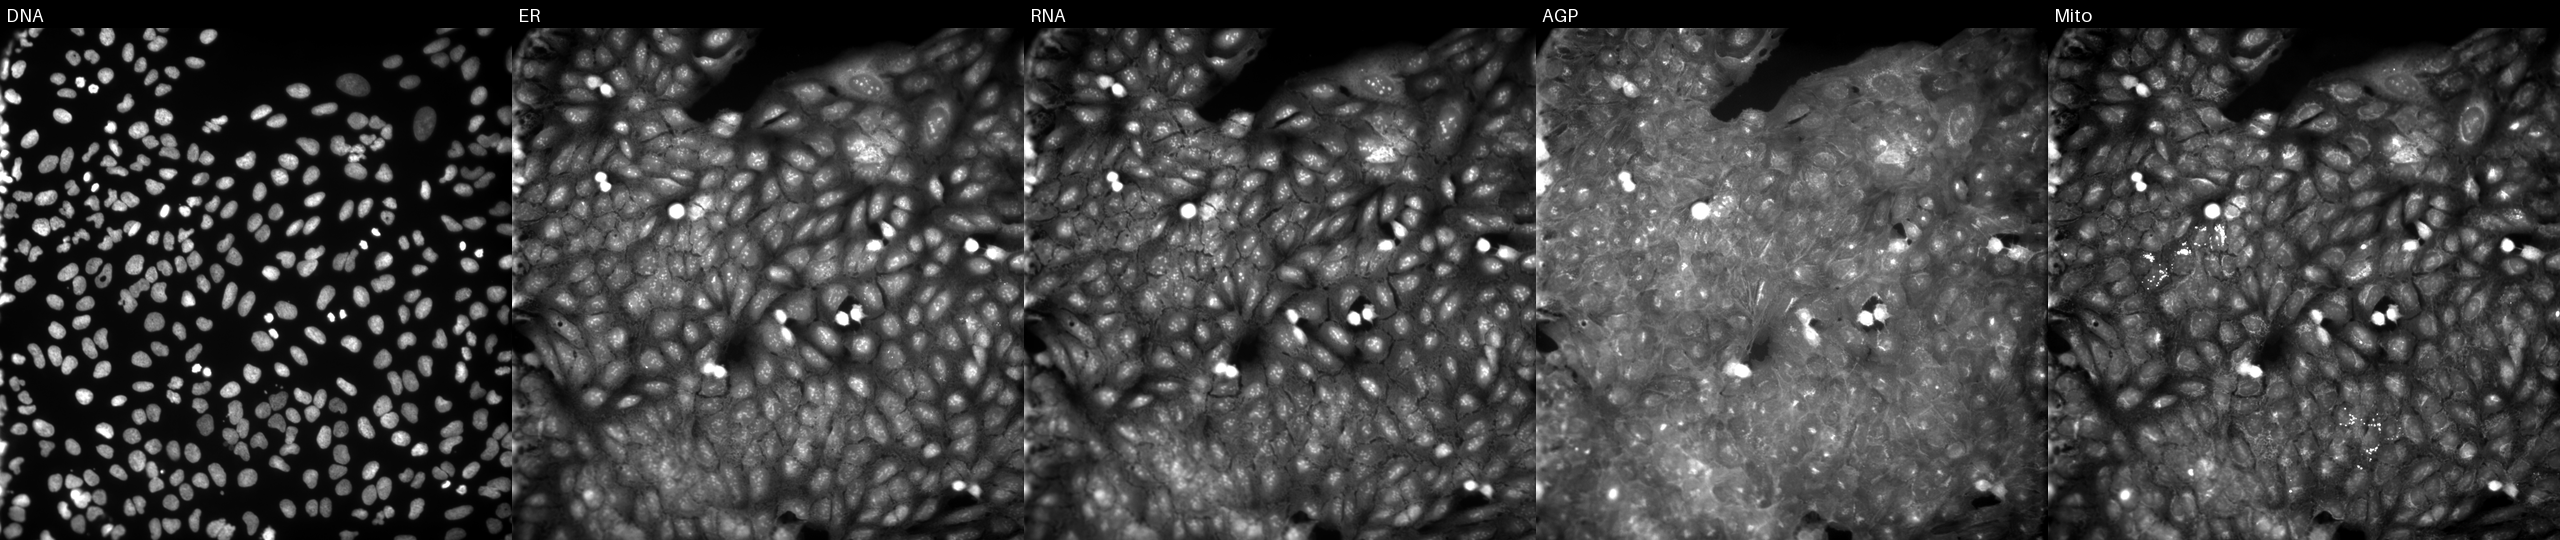
High-content fluorescence microscopy (Cell Painting). Cell line: U2OS. Perturbation: perturbed with a small-molecule compound (InChIKey JLTHDKINJHEGRP-UHFFFAOYSA-N). Panels show, left to right, DNA (nuclei); ER (endoplasmic reticulum); RNA (nucleoli and cytoplasmic RNA); AGP (actin cytoskeleton, Golgi, and plasma membrane); Mito (mitochondria). Source 9, plate GR00003382, well AB10.